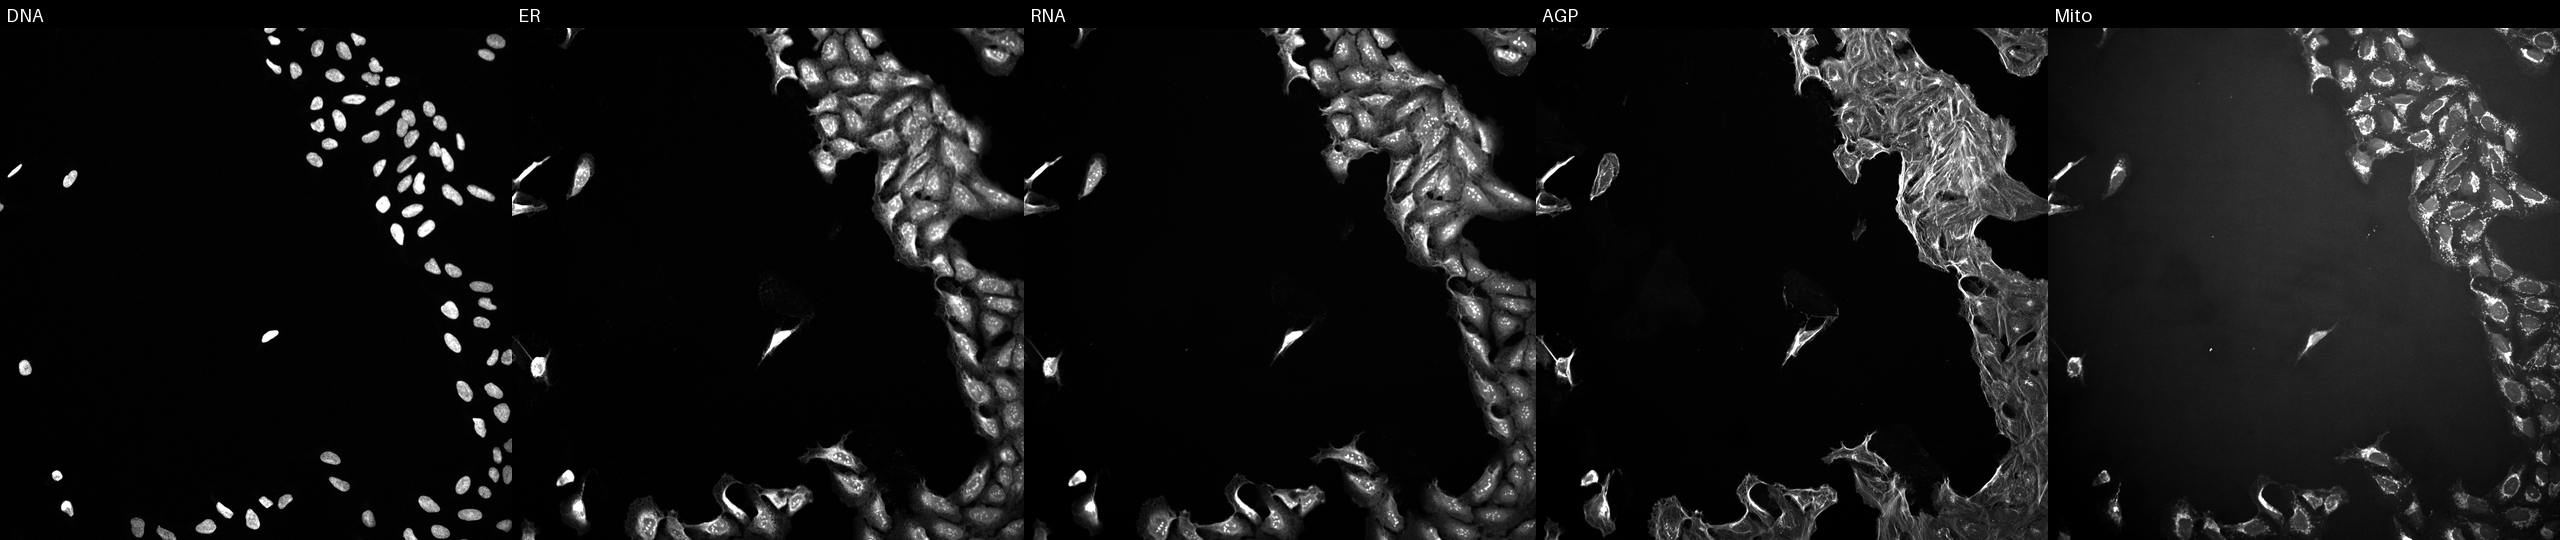
The five panels, left to right, show DNA, ER, RNA, AGP, and Mito. U2OS osteosarcoma cells treated with DMSO vehicle only (negative control) (JUMP id JCP2022_033924). Cell Painting assay, JUMP-CP dataset.